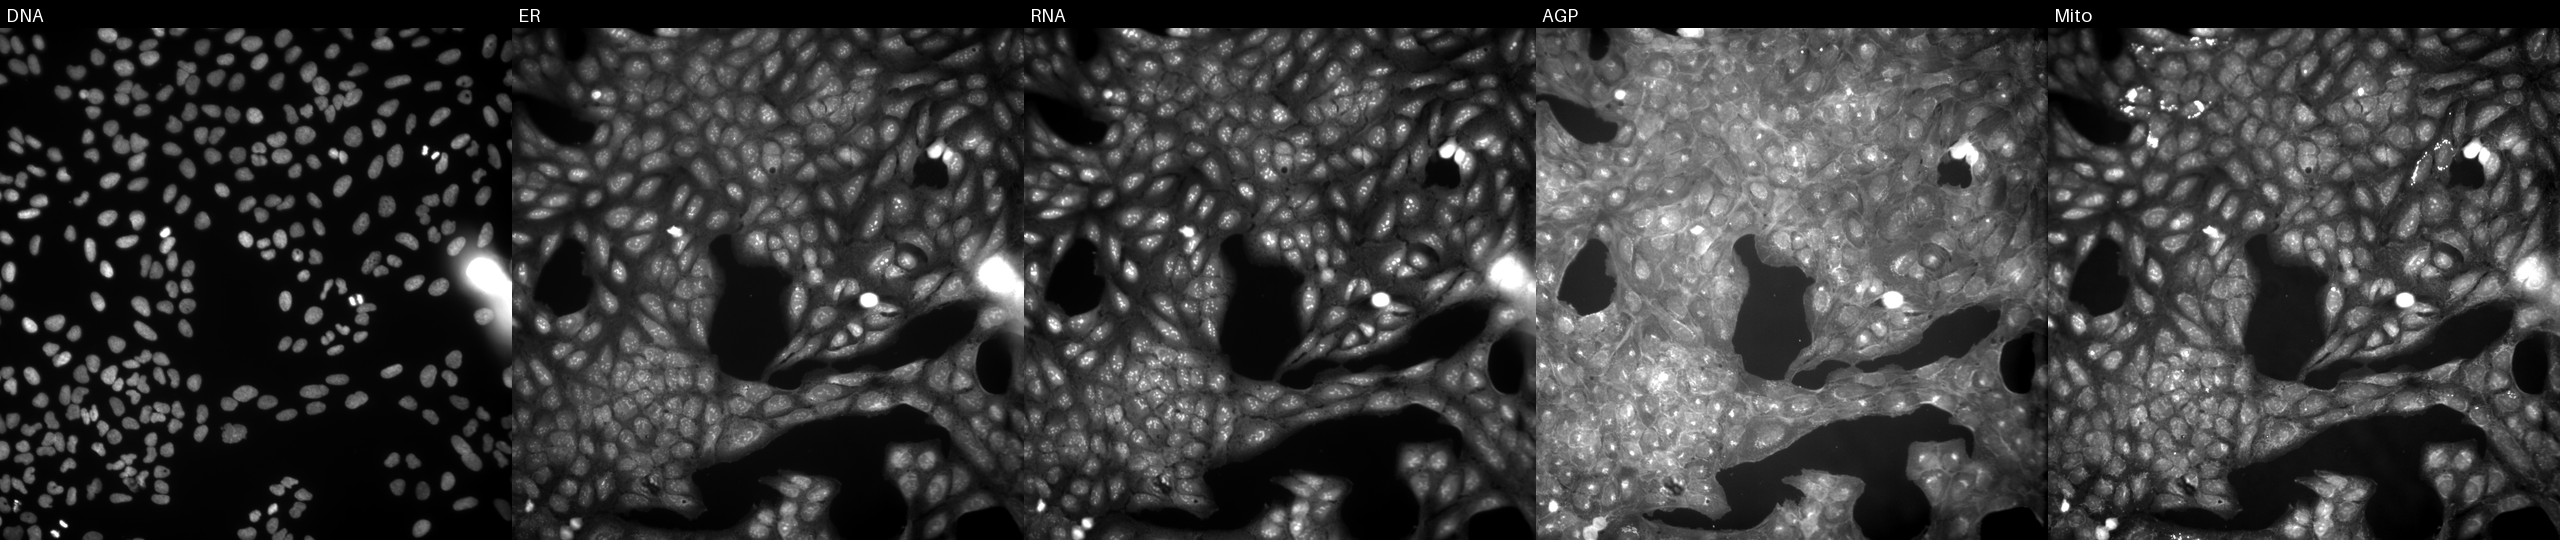
JUMP Cell Painting — COMPOUND plate. U2OS cells exposed to a small-molecule compound. Channels (left→right): Hoechst 33342, concanavalin A, SYTO 14, phalloidin and WGA, MitoTracker.